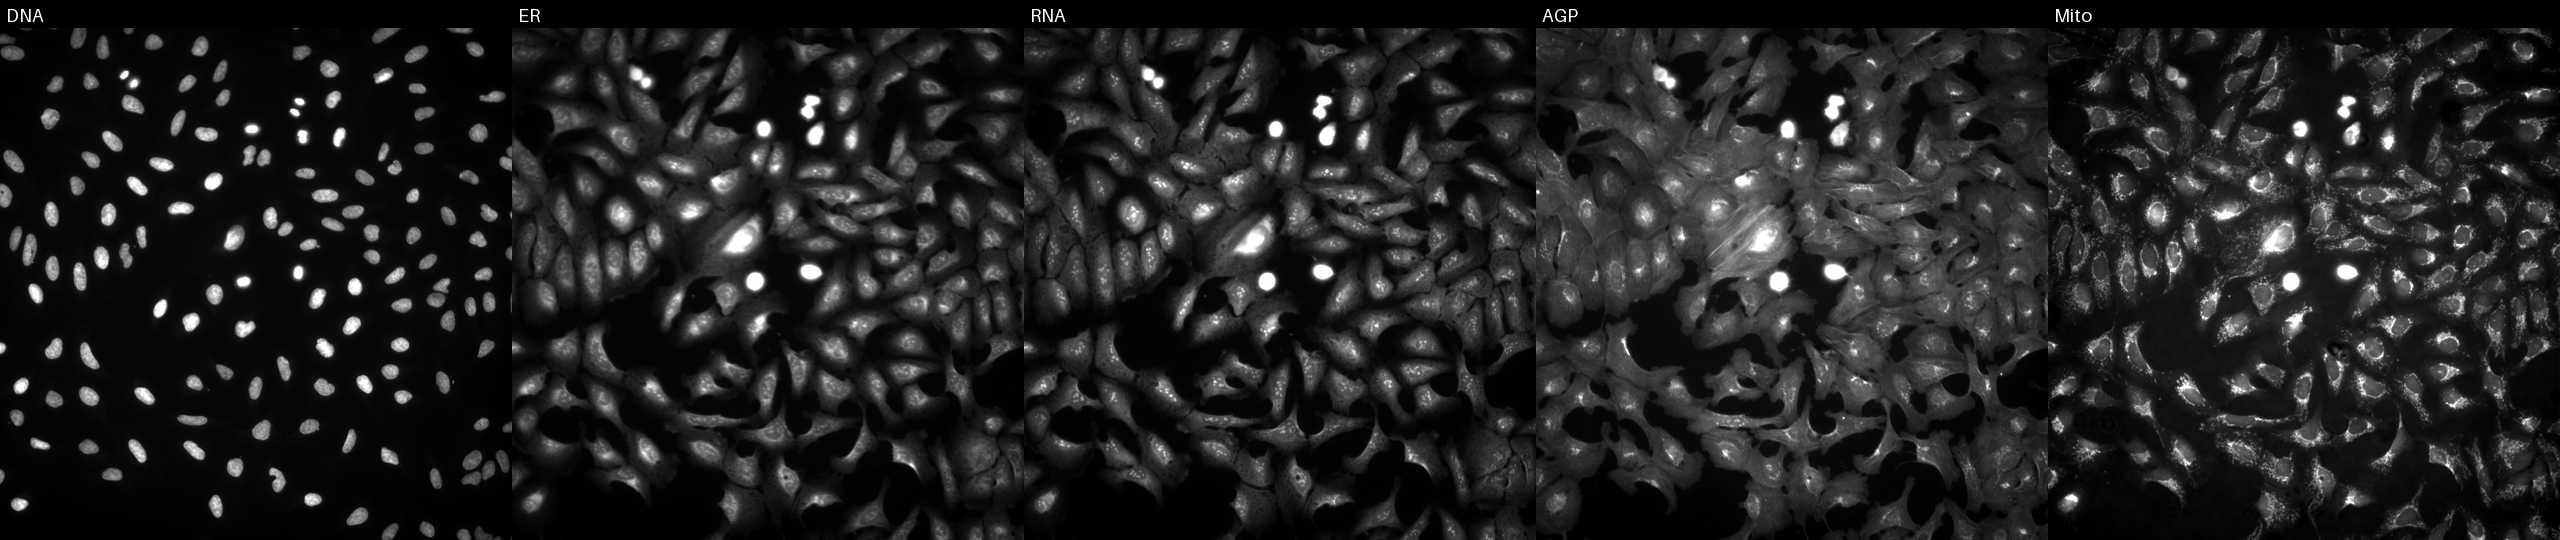
JUMP Cell Painting — ORF plate. U2OS cells transduced with an ORF construct for PLGLB2 (JUMP id JCP2022_901140). The five panels, left to right, show DNA, ER, RNA, AGP, and Mito.